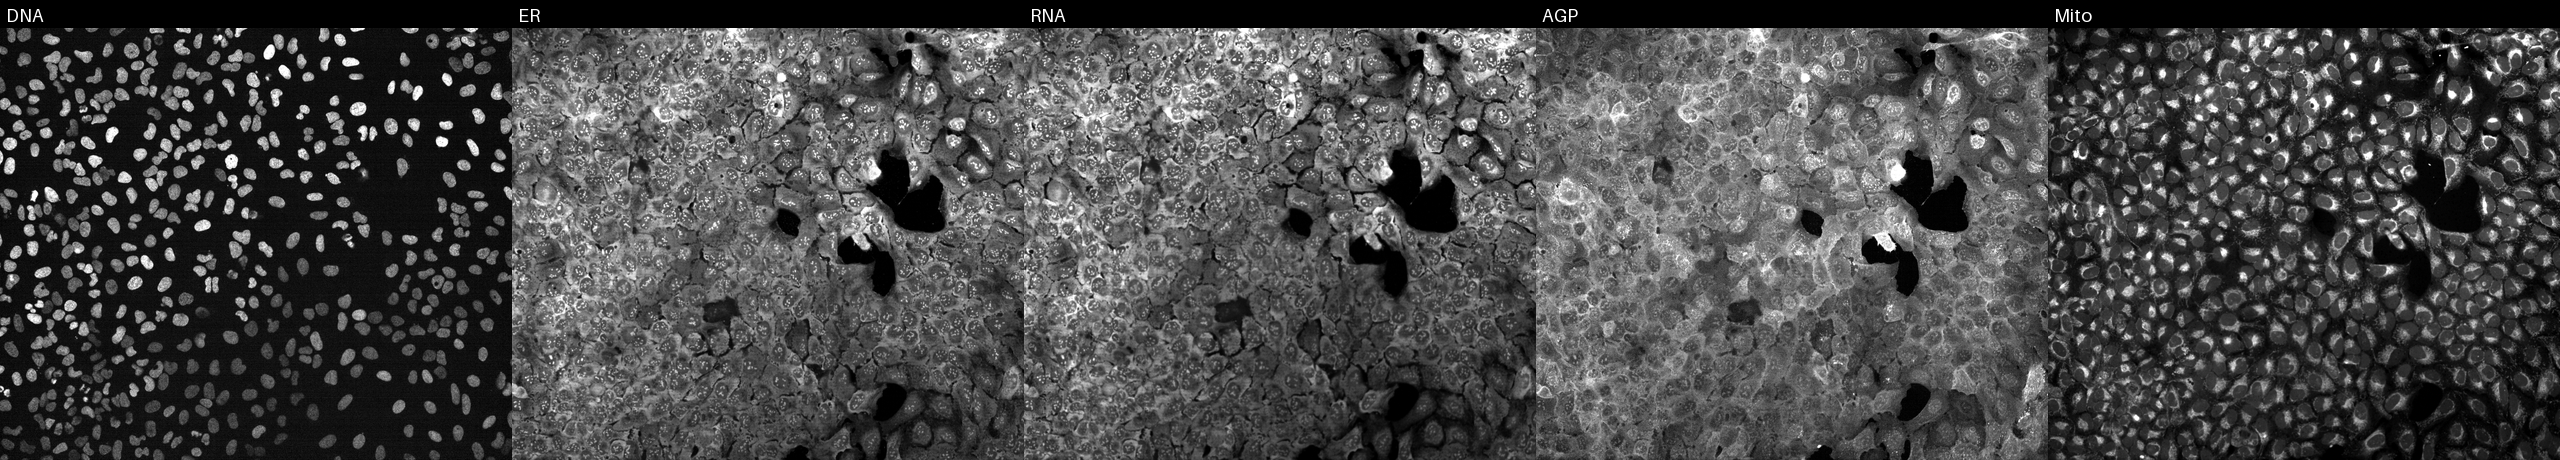
This image strip shows the five Cell Painting channels for a single field of U2OS cells following CRISPR knockout of REXO2 (JUMP id JCP2022_805908). From left to right: DNA, ER, RNA, AGP, and Mito. Source 13, plate CP-CC9-R4-04, well K09.